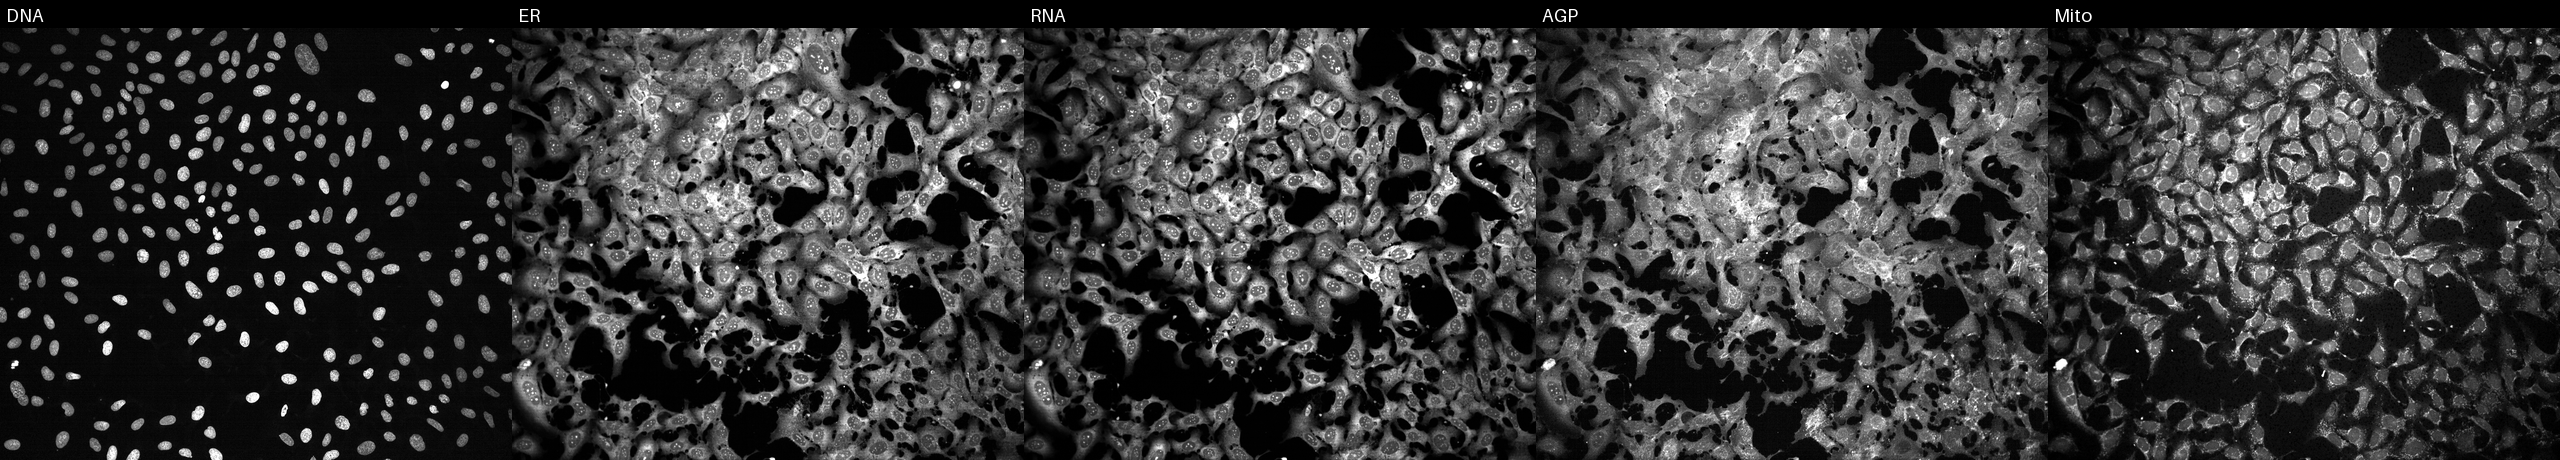
High-content fluorescence microscopy (Cell Painting). Cell line: U2OS. Perturbation: treated with FK-866 (positive-control compound). Channels (left→right): DNA, ER, RNA, AGP, and Mito.